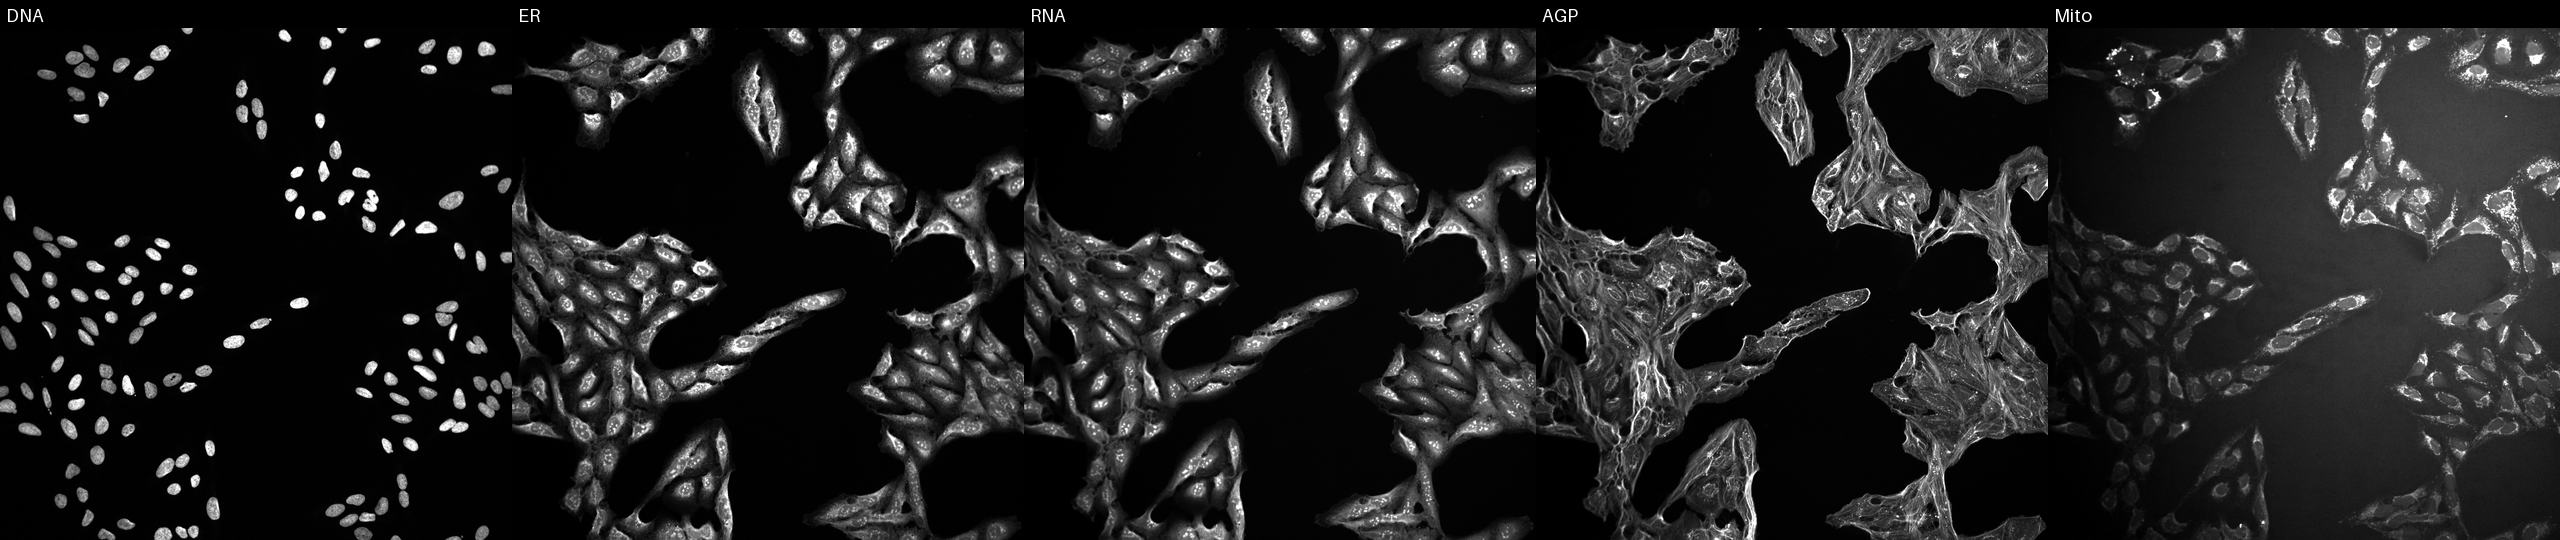
This image strip shows the five Cell Painting channels for a single field of U2OS cells treated with a small-molecule compound (InChIKey VHHVPDKNKPNKHY-UHFFFAOYSA-N). Panels show, left to right, DNA (nuclei); ER (endoplasmic reticulum); RNA (nucleoli and cytoplasmic RNA); AGP (actin cytoskeleton, Golgi, and plasma membrane); Mito (mitochondria). Source 10, plate Dest210727-153003, well G24.